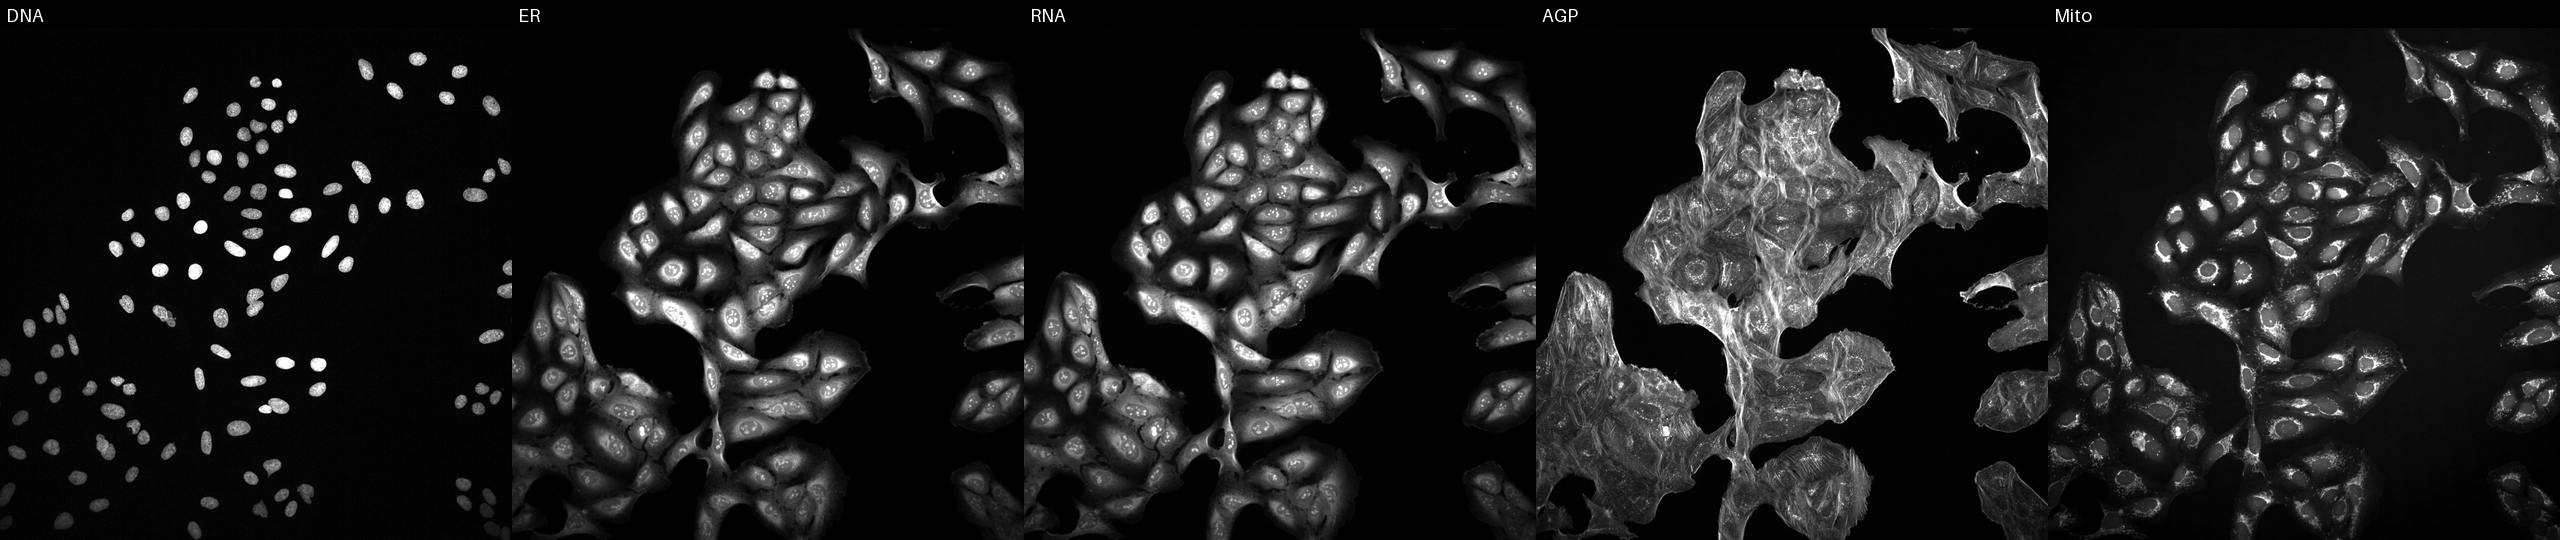
U2OS cells, Cell Painting assay, exposed to DMSO alone as a negative control. From left to right: DNA, ER, RNA, AGP, and Mito. Each panel is percentile-stretched 16-bit fluorescence.